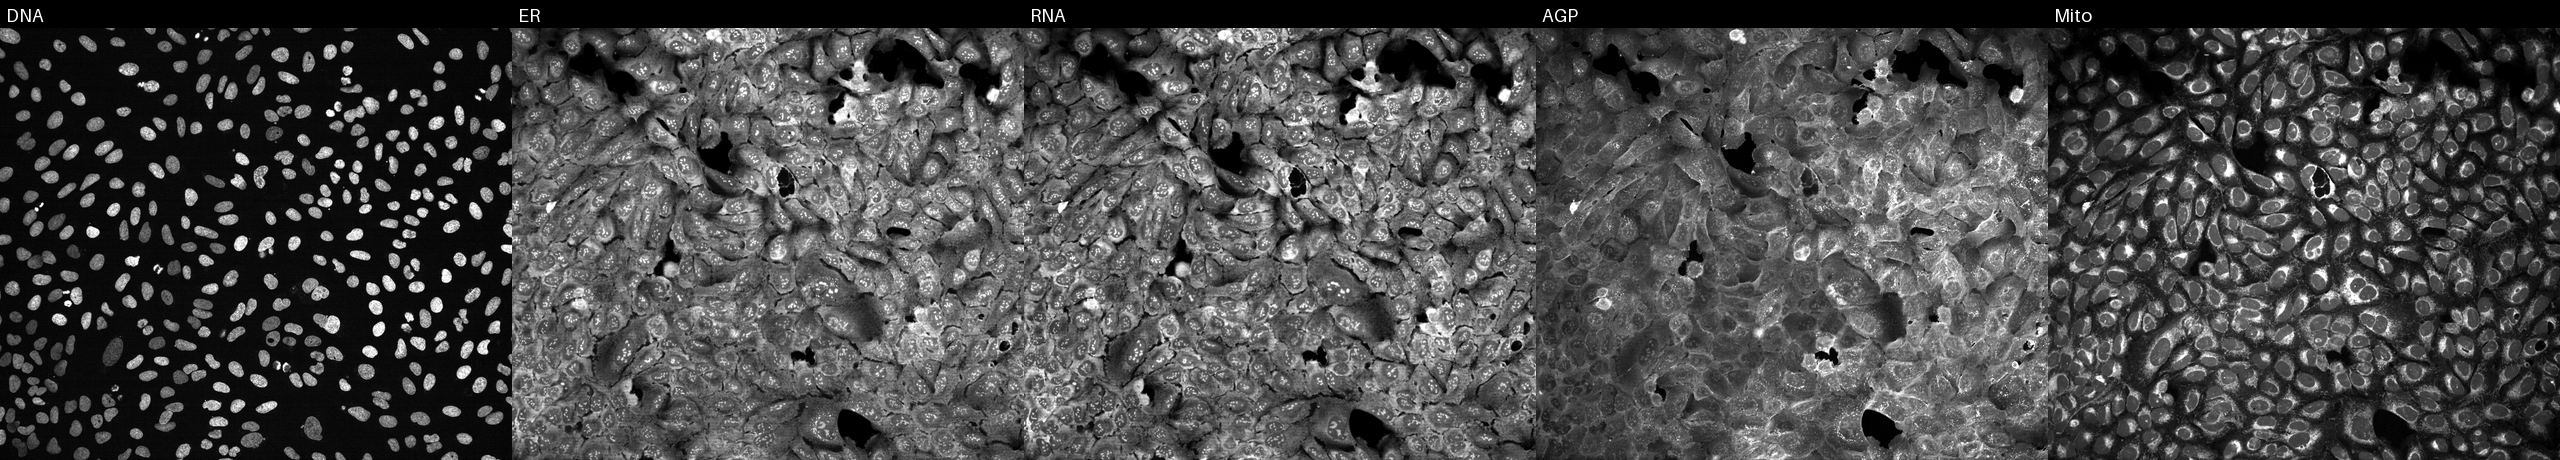
U2OS cells, Cell Painting assay, following CRISPR knockout of CASP9 (JUMP id JCP2022_801071). Channels (left→right): DNA (nuclei); ER (endoplasmic reticulum); RNA (nucleoli and cytoplasmic RNA); AGP (actin cytoskeleton, Golgi, and plasma membrane); Mito (mitochondria). Each panel is percentile-stretched 16-bit fluorescence.